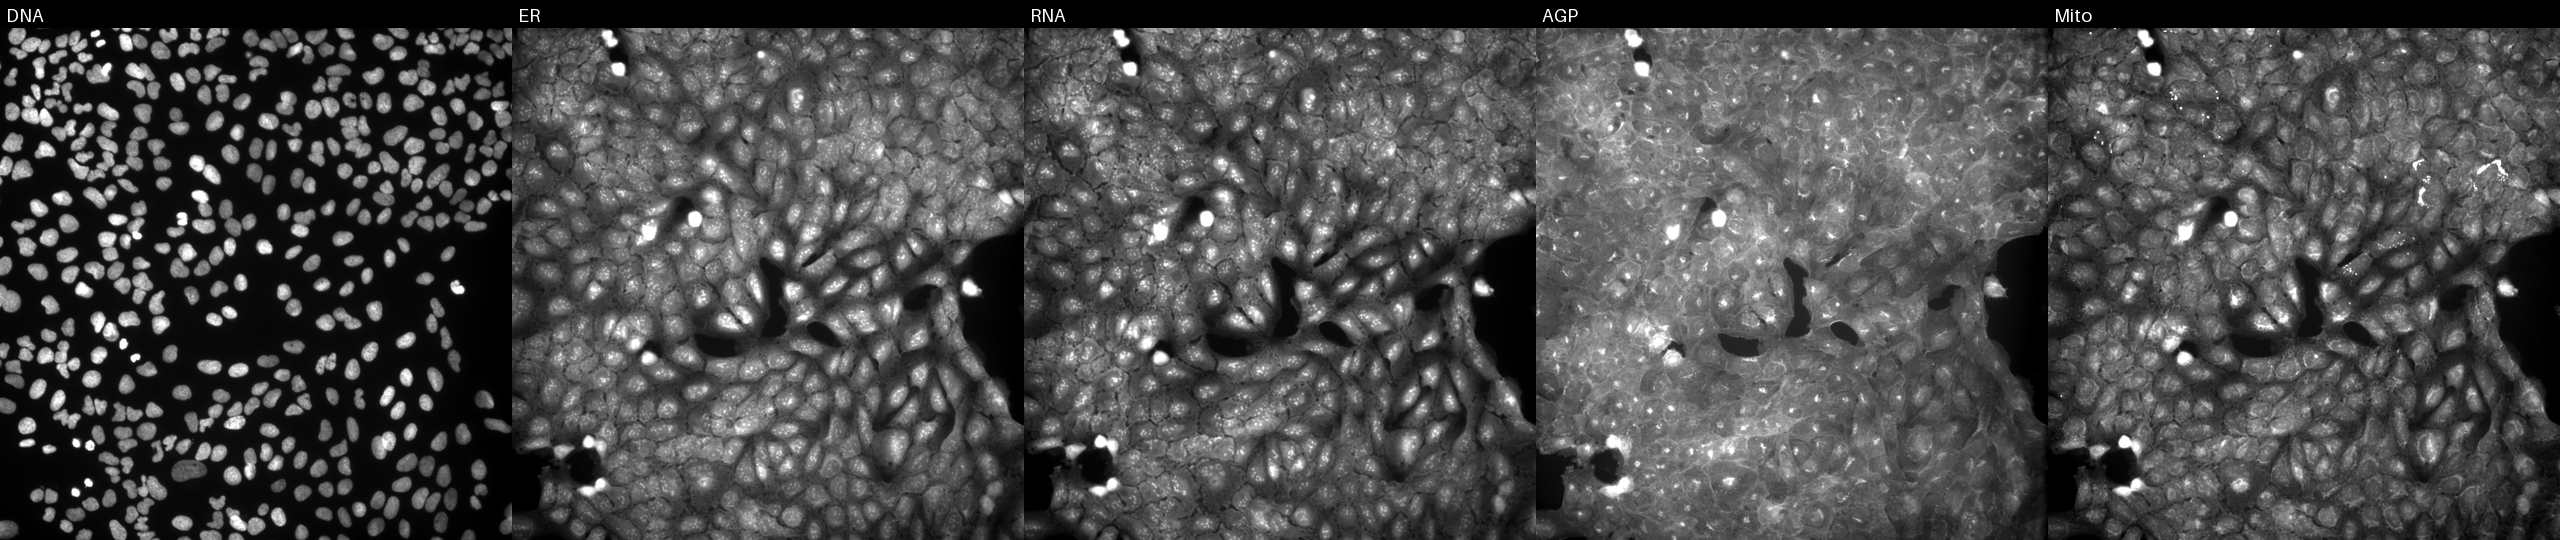
Five-channel Cell Painting image of U2OS cells perturbed with a small-molecule compound (InChIKey UJYKHXZMJCCMMM-UHFFFAOYSA-N). Panels show, left to right, DNA (nuclei); ER (endoplasmic reticulum); RNA (nucleoli and cytoplasmic RNA); AGP (actin cytoskeleton, Golgi, and plasma membrane); Mito (mitochondria).